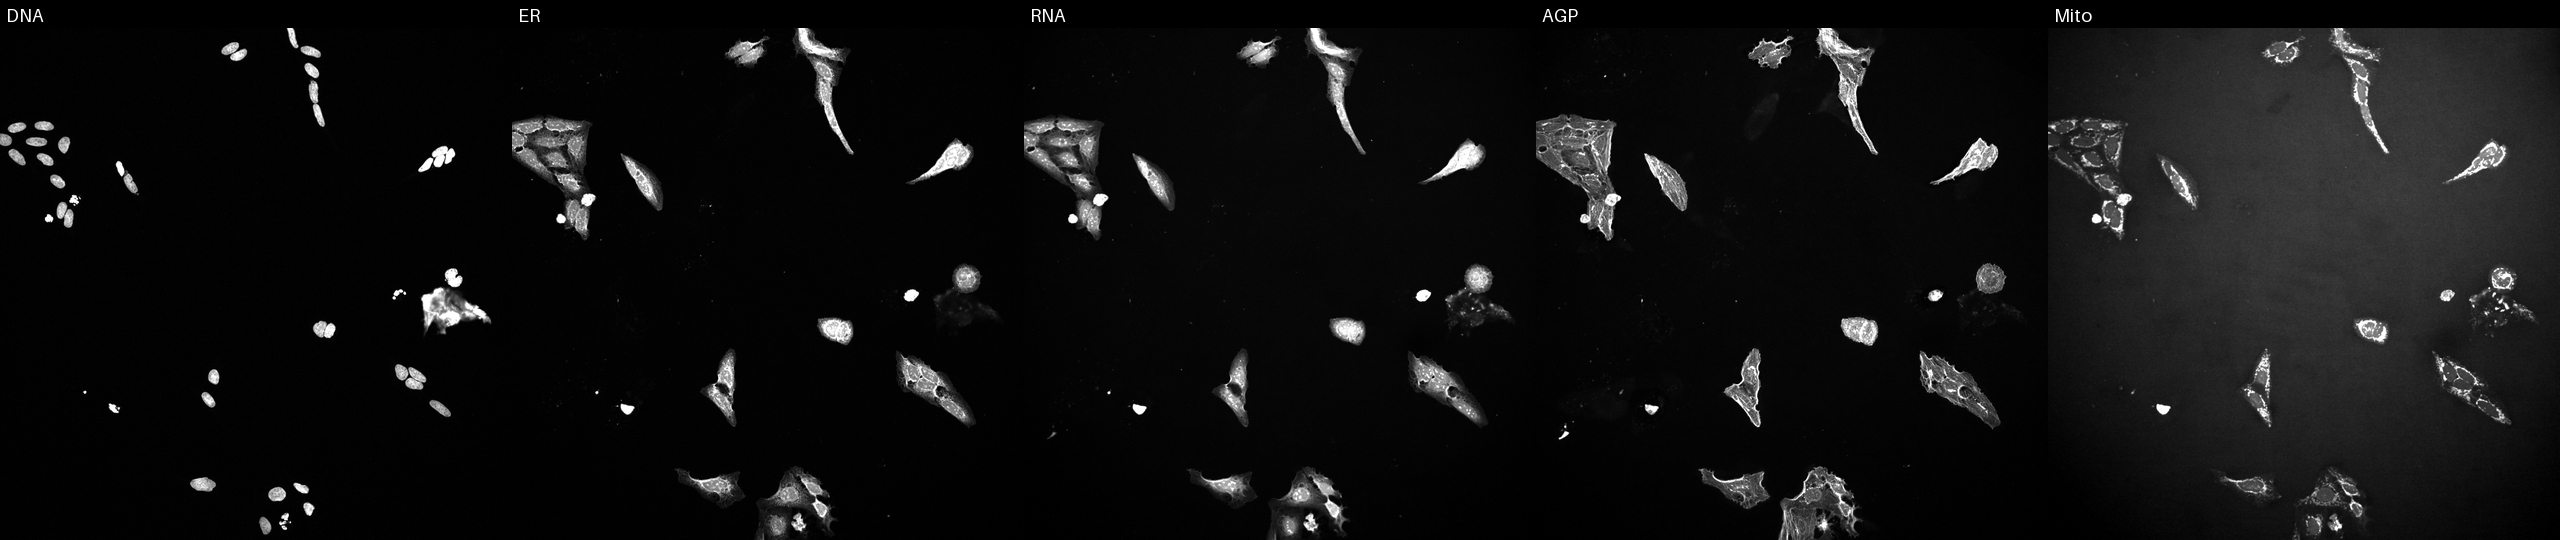
Channels (left→right): Hoechst 33342, concanavalin A, SYTO 14, phalloidin and WGA, MitoTracker. U2OS osteosarcoma cells exposed to a small-molecule compound (InChIKey NVRXTLZYXZNATH-UHFFFAOYSA-N). Cell Painting assay, JUMP-CP dataset.